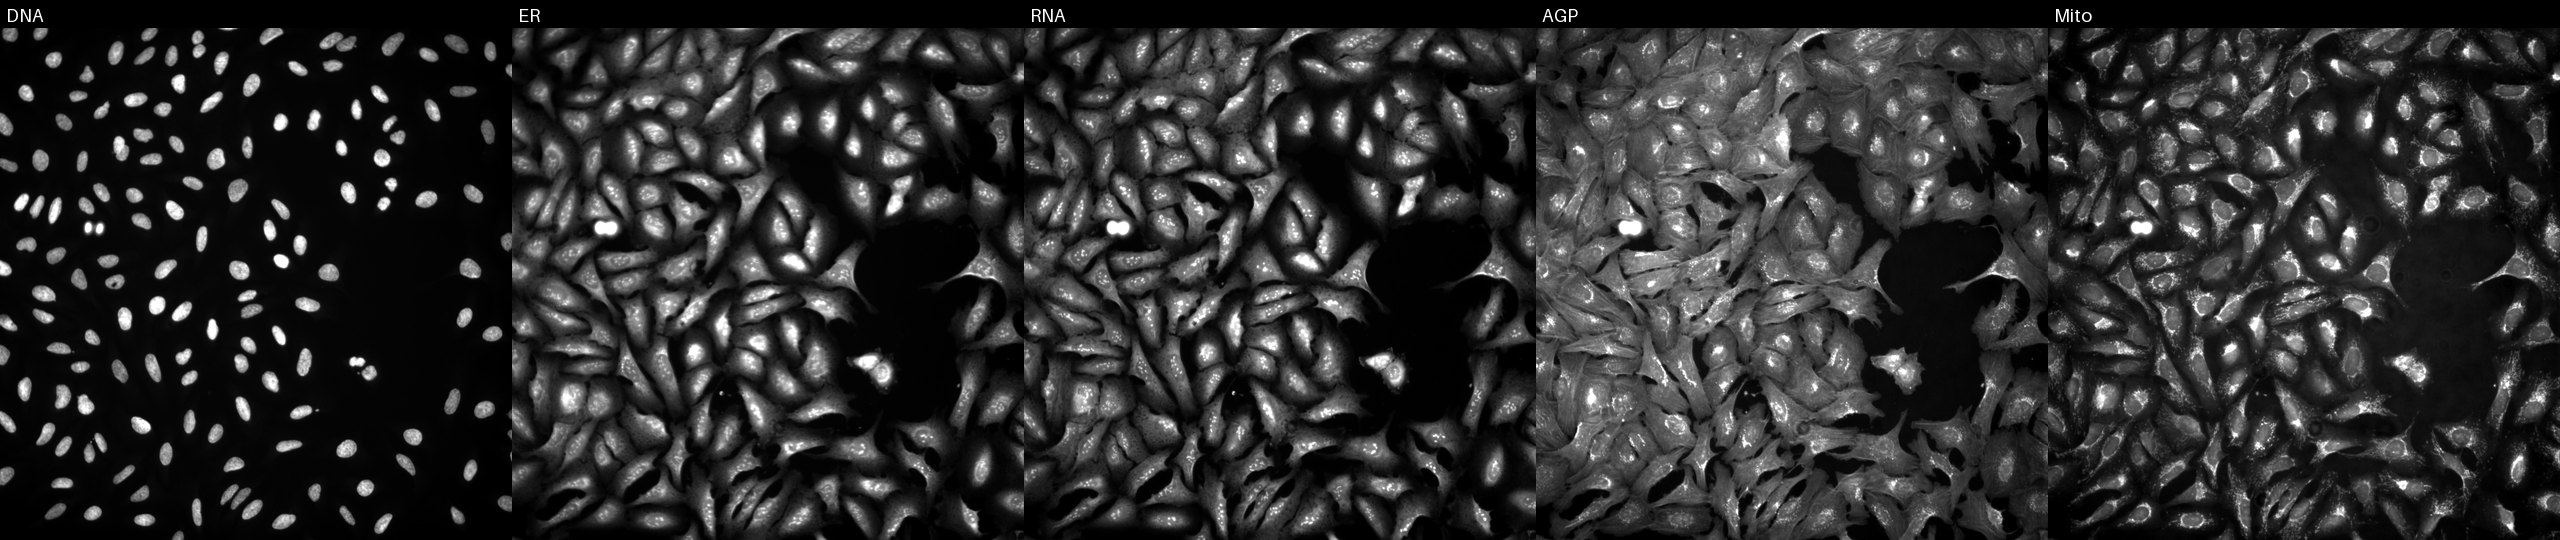
JUMP Cell Painting — ORF plate. U2OS cells in an empty control well (no perturbation). The five panels, left to right, show Hoechst 33342, concanavalin A, SYTO 14, phalloidin and WGA, MitoTracker.